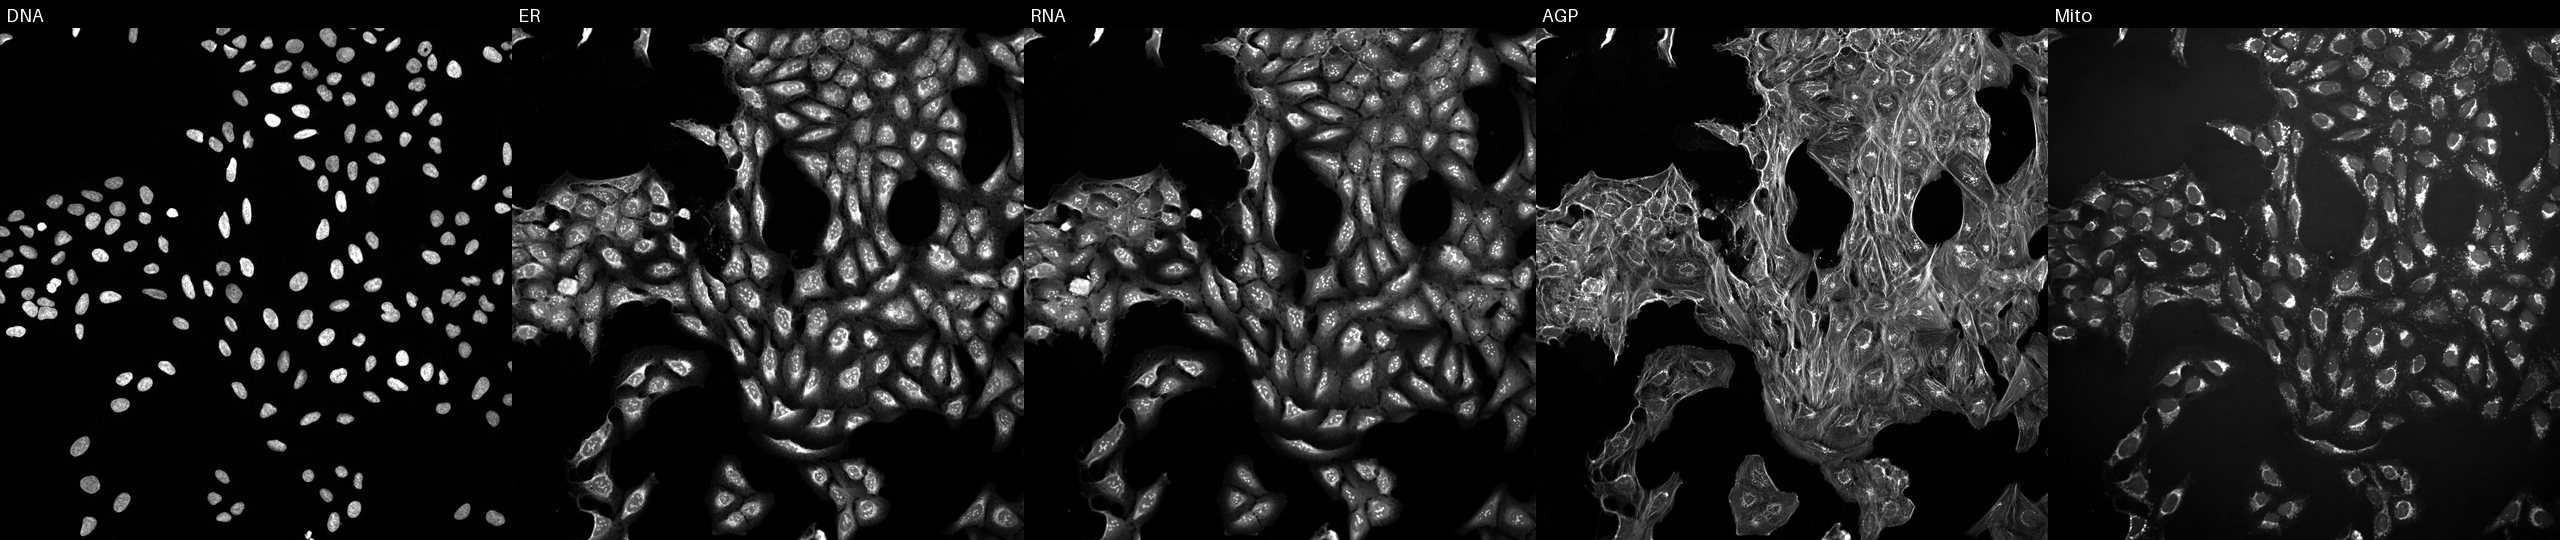
JUMP Cell Painting — TARGET2 plate. U2OS cells treated with DMSO vehicle only (negative control). Channels (left→right): DNA, ER, RNA, AGP, and Mito.